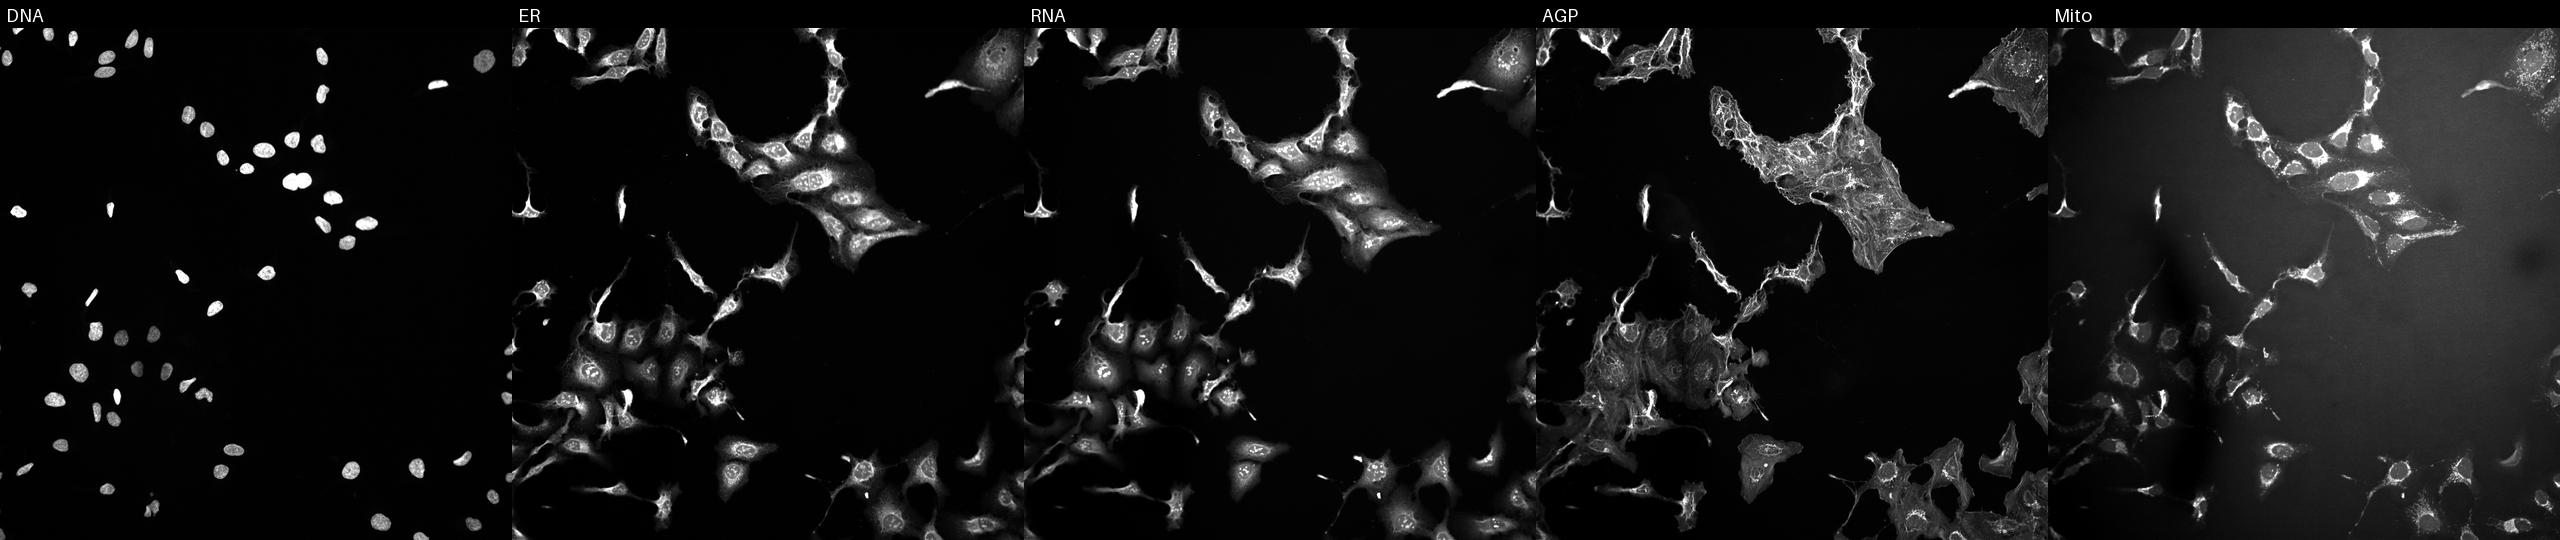
This image strip shows the five Cell Painting channels for a single field of U2OS cells treated with a small-molecule compound (InChIKey GDVRVPIXWXOKQO-UHFFFAOYSA-N) (JUMP id JCP2022_024824). Channels (left→right): DNA (nuclei); ER (endoplasmic reticulum); RNA (nucleoli and cytoplasmic RNA); AGP (actin cytoskeleton, Golgi, and plasma membrane); Mito (mitochondria).